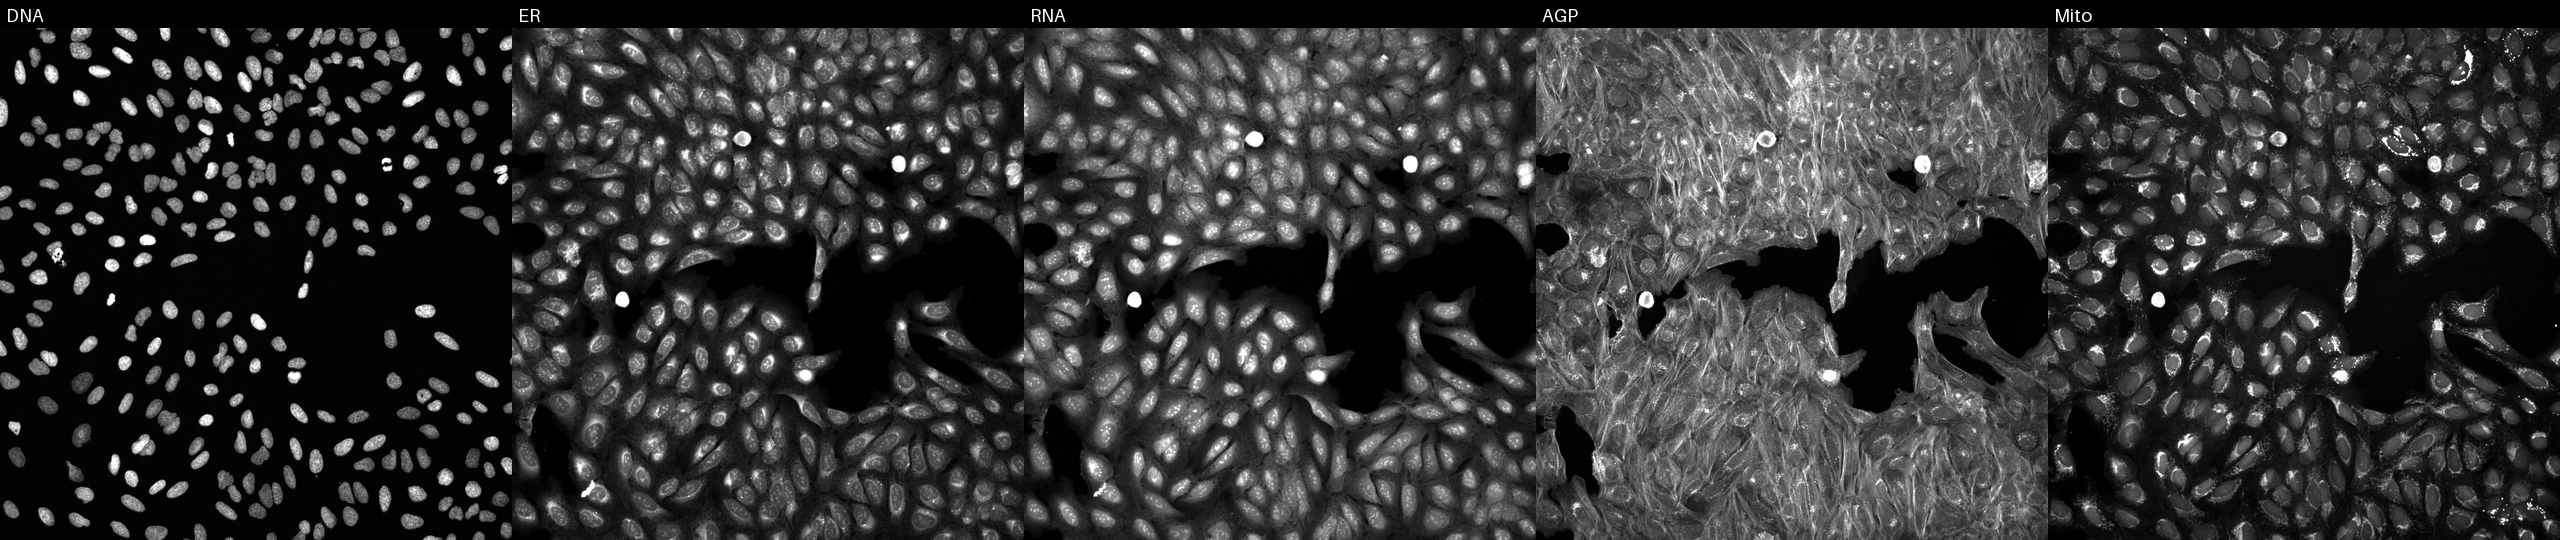
JUMP Cell Painting — TARGET2 plate. U2OS cells exposed to a small-molecule compound (InChIKey NUKYPUAOHBNCPY-UHFFFAOYSA-N) [SMILES: N=c1cc[nH]cc1] (JUMP id JCP2022_061437). The five panels, left to right, show DNA (nuclei); ER (endoplasmic reticulum); RNA (nucleoli and cytoplasmic RNA); AGP (actin cytoskeleton, Golgi, and plasma membrane); Mito (mitochondria). Source 6, plate 110000294901, well B18.